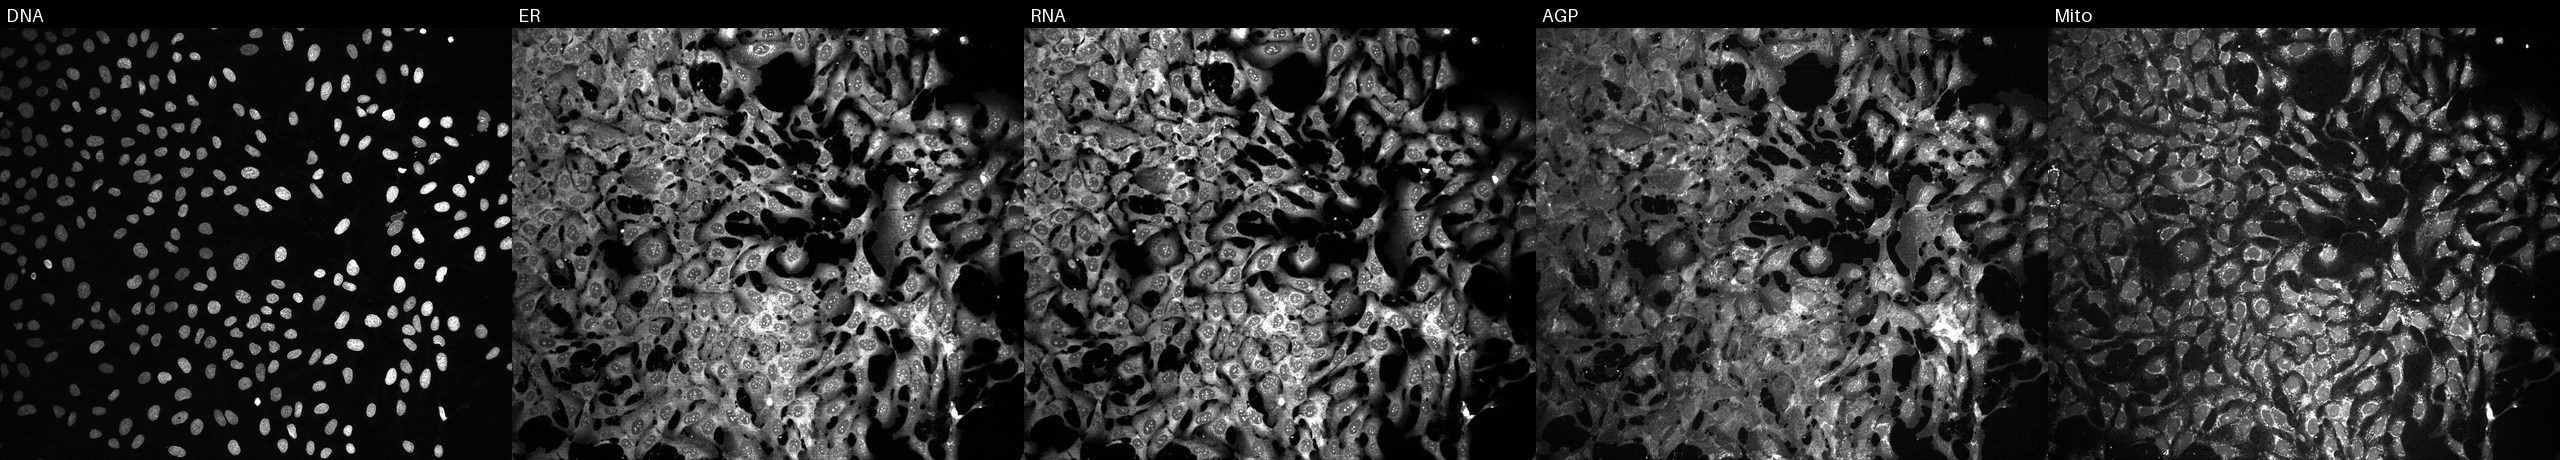
Five-channel Cell Painting image of U2OS cells exposed to the positive-control compound FK-866 (JUMP id JCP2022_046054). Channels (left→right): DNA, ER, RNA, AGP, and Mito.